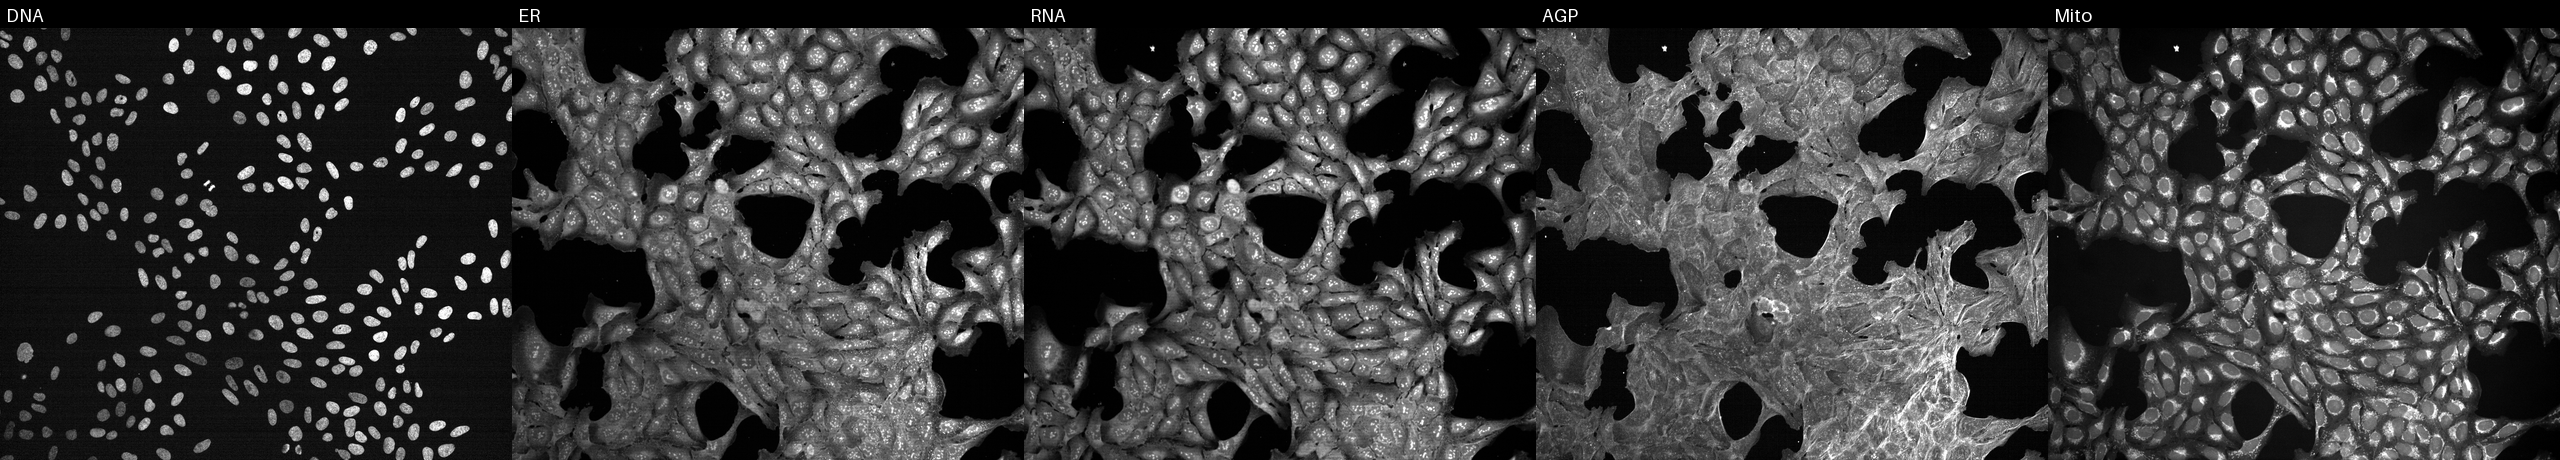
This image strip shows the five Cell Painting channels for a single field of U2OS cells exposed to a small-molecule compound. Panels show, left to right, DNA, ER, RNA, AGP, and Mito.